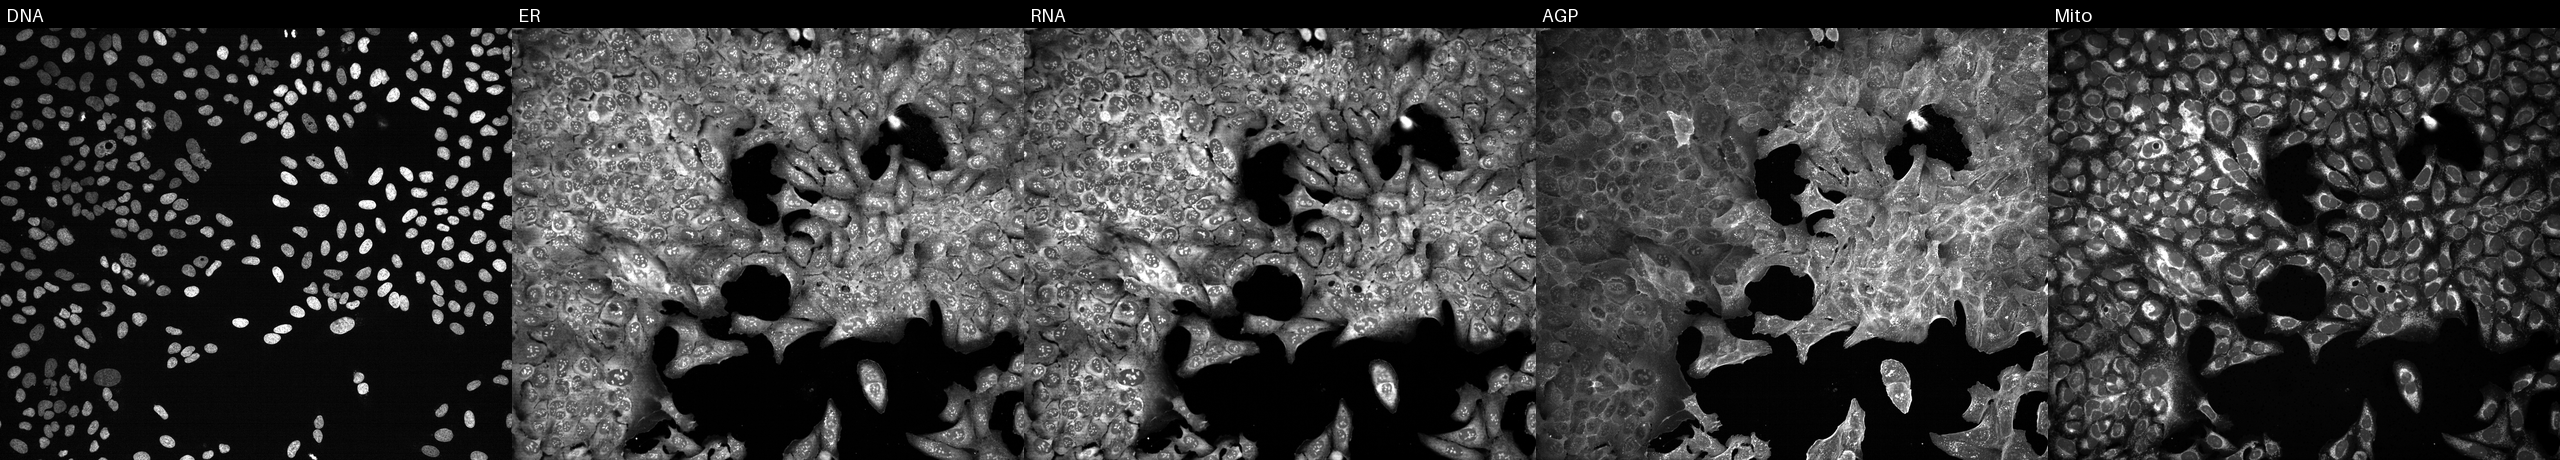
U2OS cells, Cell Painting assay, with PROZ knocked out by CRISPR (JUMP id JCP2022_805564). Channels (left→right): Hoechst 33342, concanavalin A, SYTO 14, phalloidin and WGA, MitoTracker. Each panel is percentile-stretched 16-bit fluorescence. Source 13, plate CP-CC9-R6-19, well K17.